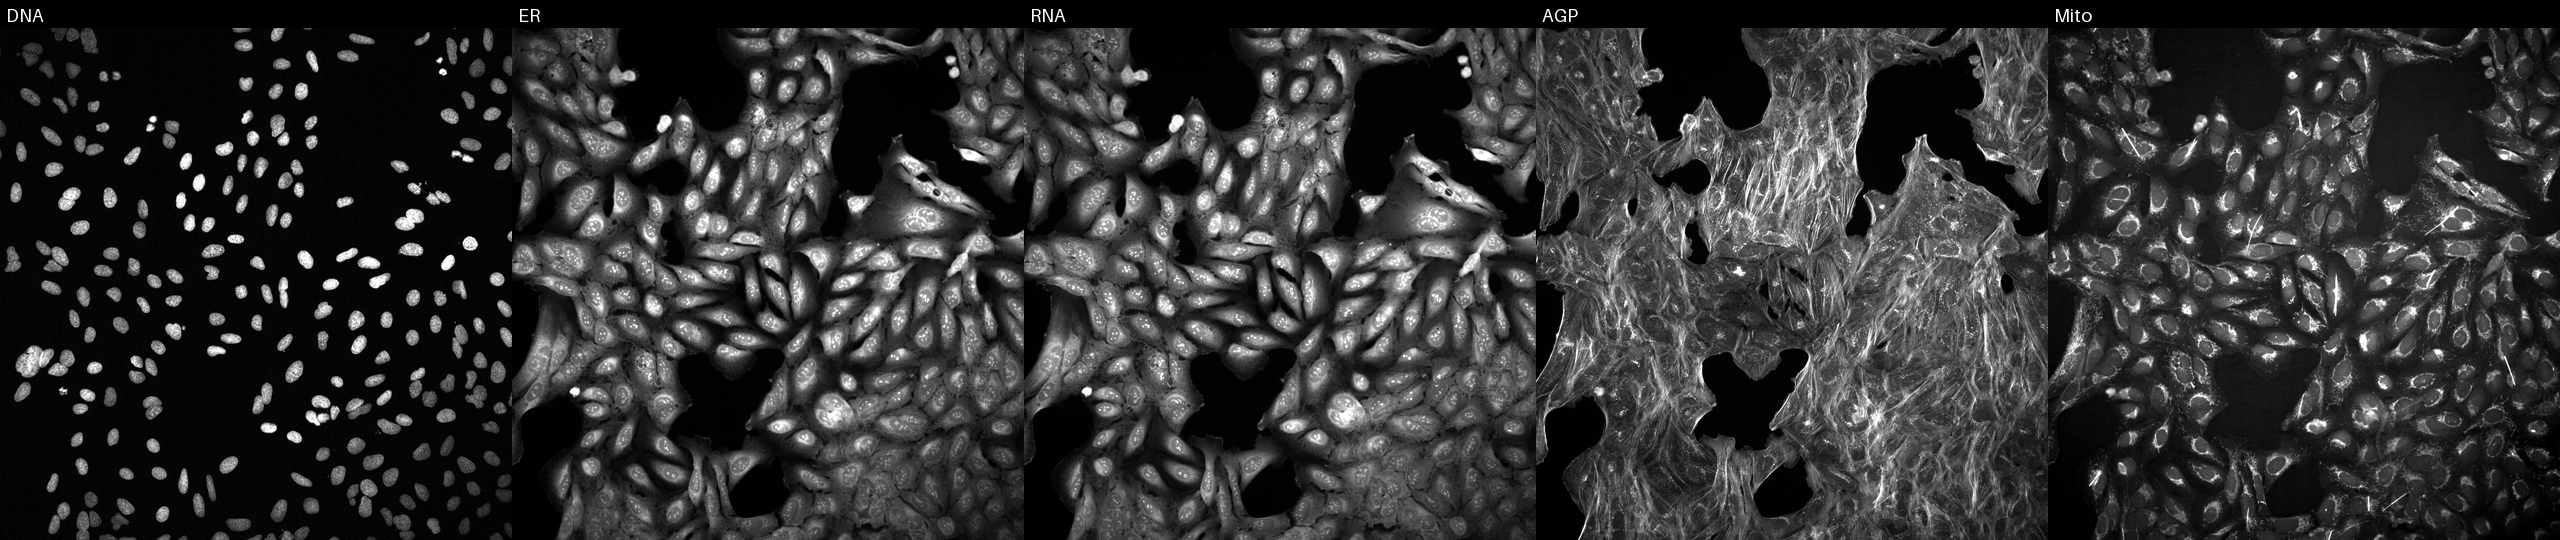
High-content fluorescence microscopy (Cell Painting). Cell line: U2OS. Perturbation: perturbed with a small-molecule compound (JUMP id JCP2022_007530). The five panels, left to right, show Hoechst 33342, concanavalin A, SYTO 14, phalloidin and WGA, MitoTracker. Source 2, plate 1053601756, well E17.